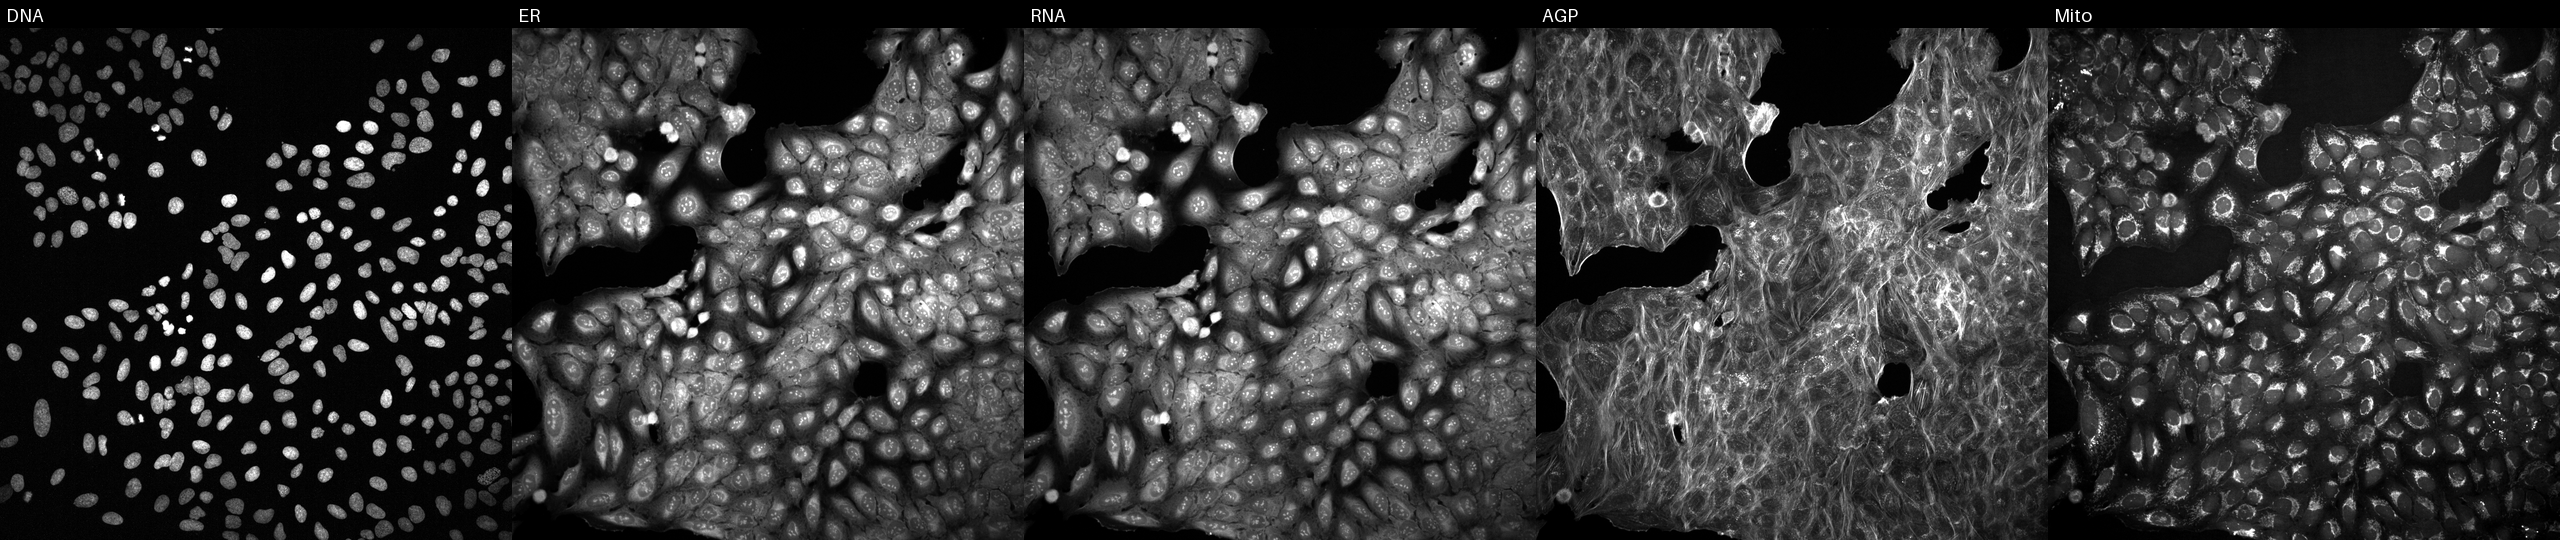
JUMP Cell Painting — COMPOUND plate. U2OS cells with an unidentified perturbation (not annotated in JUMP metadata). Channels (left→right): Hoechst 33342, concanavalin A, SYTO 14, phalloidin and WGA, MitoTracker. Source 2, plate 1053601756, well D07.